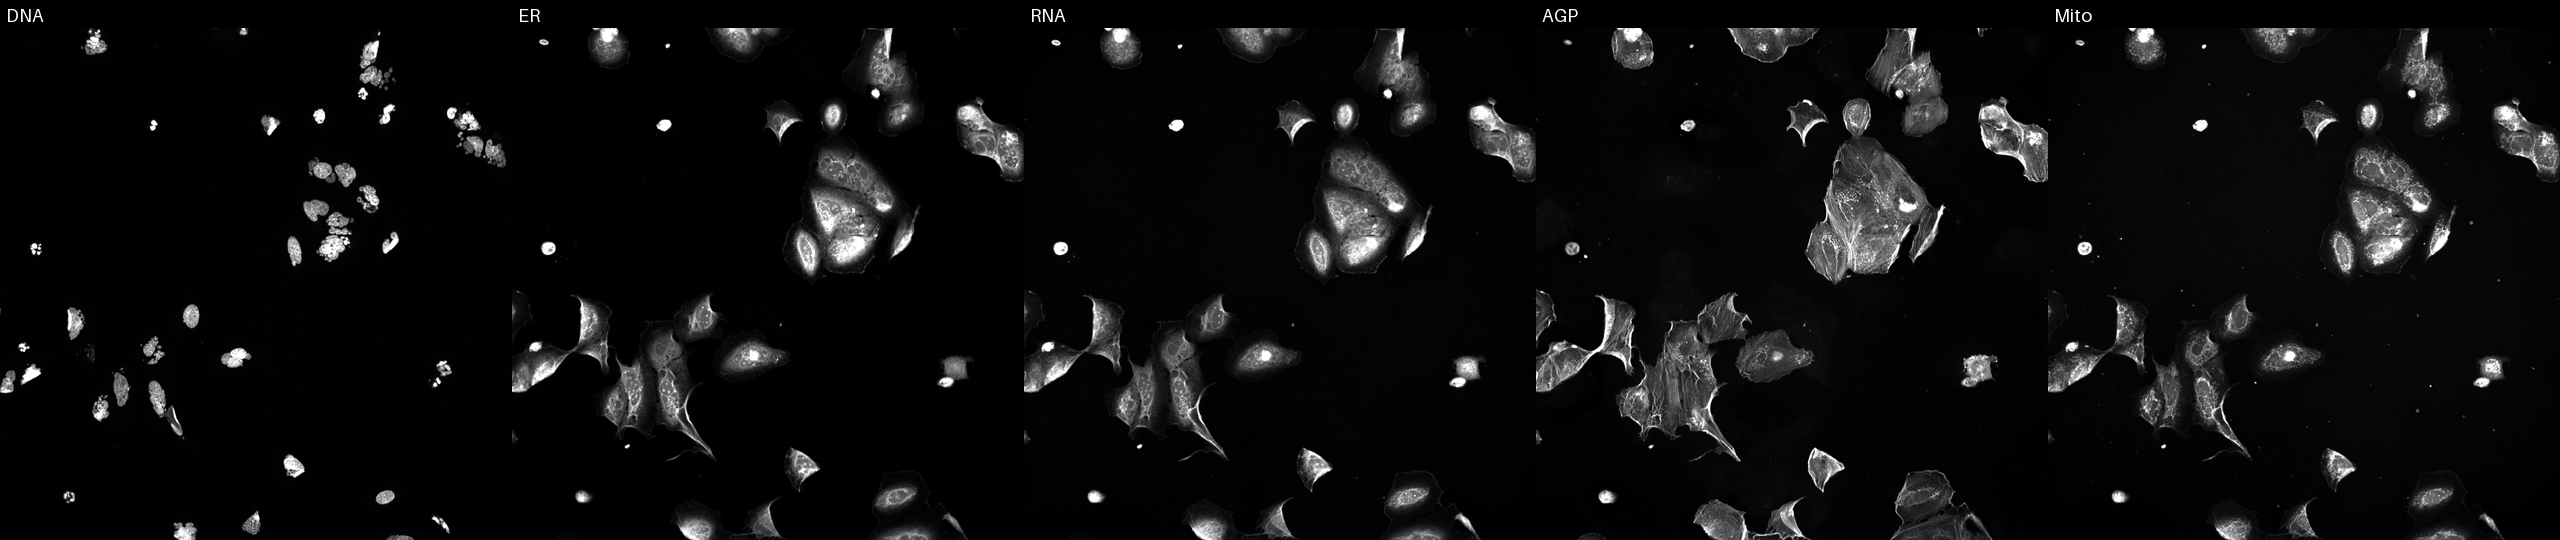
From left to right: Hoechst 33342, concanavalin A, SYTO 14, phalloidin and WGA, MitoTracker. U2OS osteosarcoma cells exposed to a small-molecule compound (JUMP id JCP2022_019314). Cell Painting assay, JUMP-CP dataset.